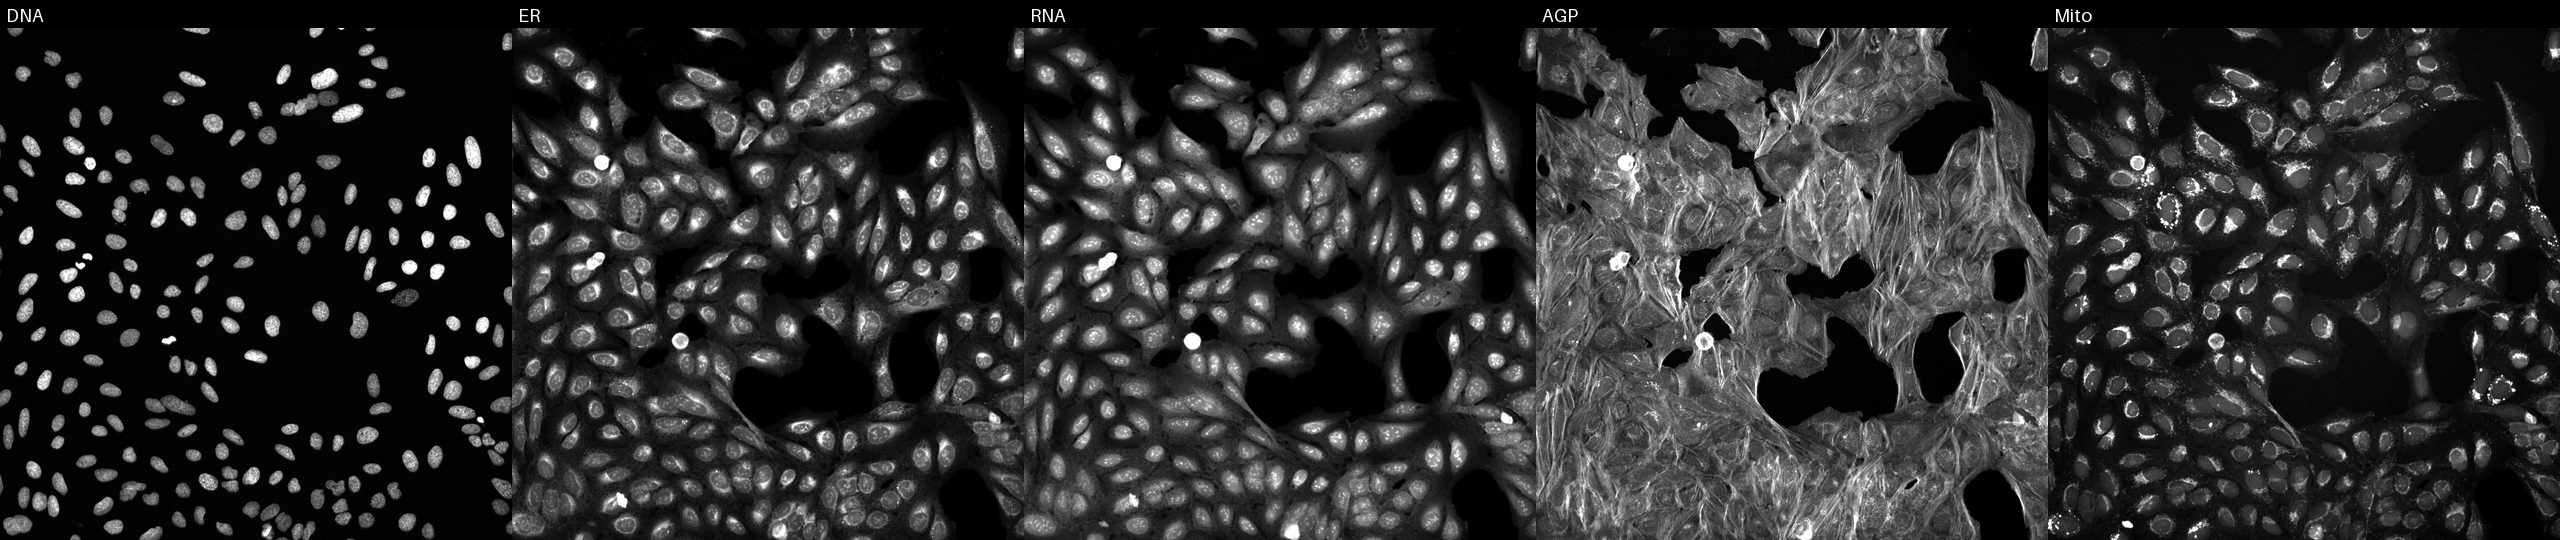
Five-channel Cell Painting image of U2OS cells treated with a small-molecule compound (InChIKey KHEZZEZIIABEMQ-UHFFFAOYSA-N) (JUMP id JCP2022_044603). From left to right: DNA (nuclei); ER (endoplasmic reticulum); RNA (nucleoli and cytoplasmic RNA); AGP (actin cytoskeleton, Golgi, and plasma membrane); Mito (mitochondria). Source 6, plate 110000293082, well I22.